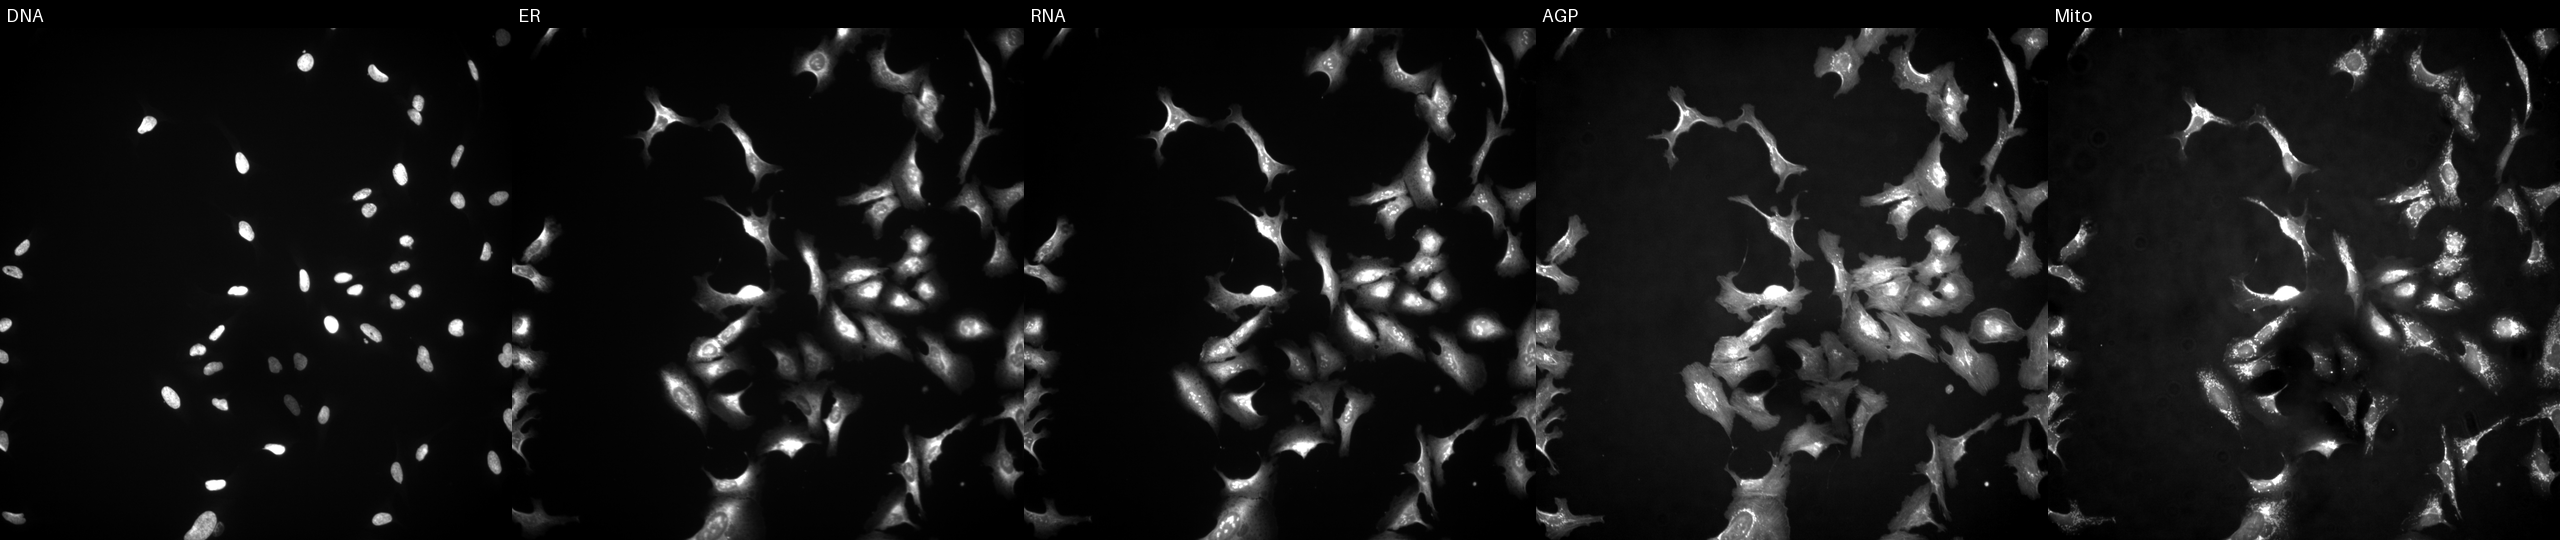
This image strip shows the five Cell Painting channels for a single field of U2OS cells transduced with an ORF construct for COMP. From left to right: Hoechst 33342, concanavalin A, SYTO 14, phalloidin and WGA, MitoTracker. Source 4, plate BR00124790, well O14.